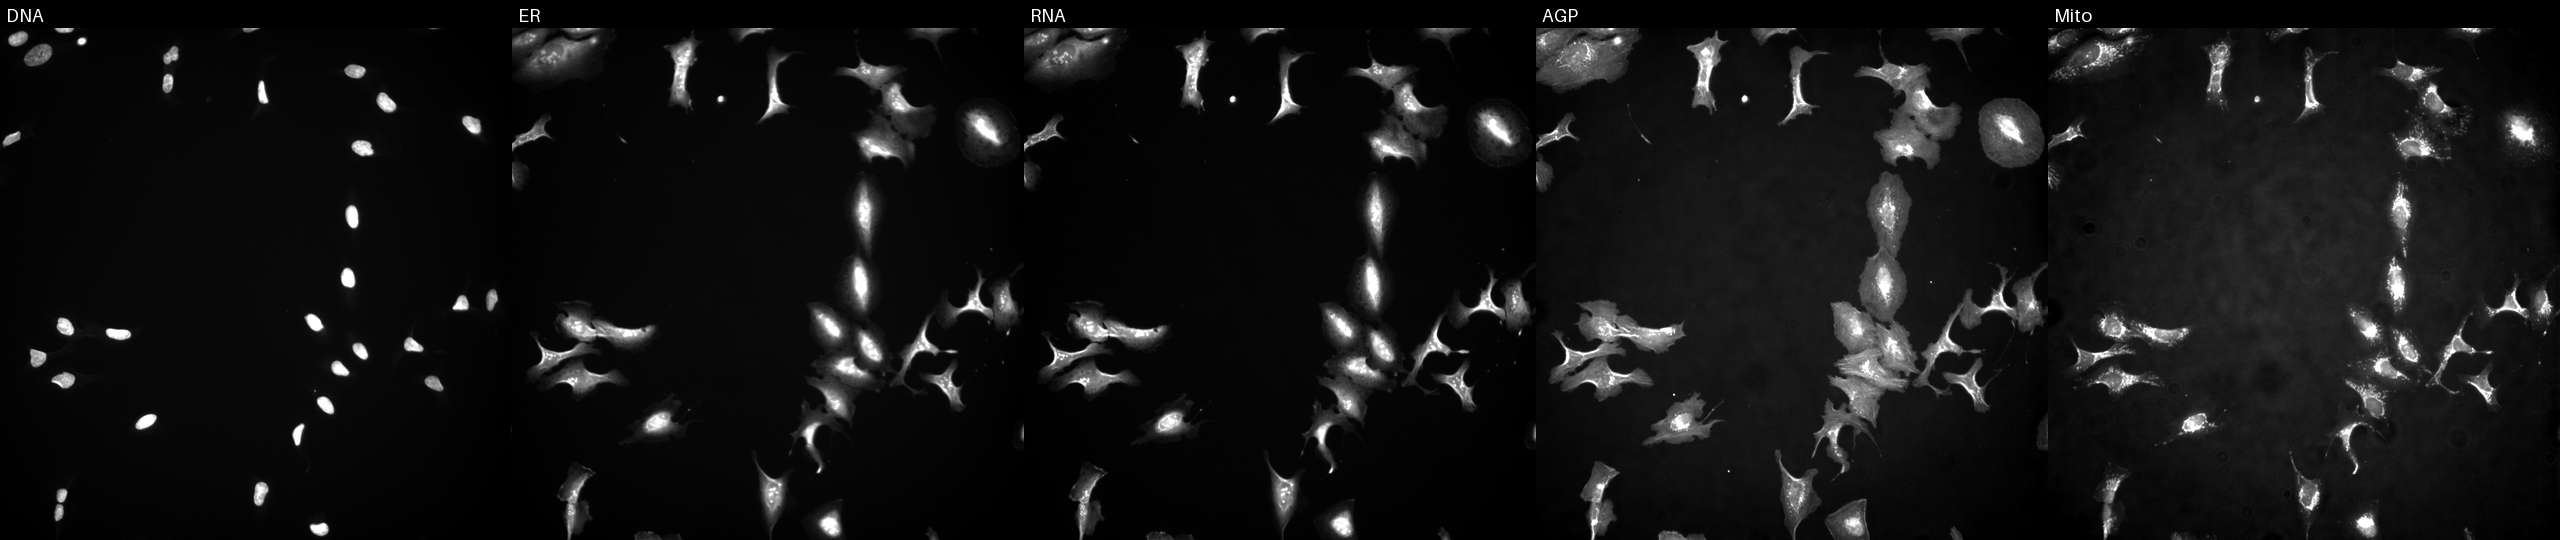
JUMP Cell Painting — ORF plate. U2OS cells with ATF6 overexpressed (ORF) (JUMP id JCP2022_910862). Panels show, left to right, DNA (nuclei); ER (endoplasmic reticulum); RNA (nucleoli and cytoplasmic RNA); AGP (actin cytoskeleton, Golgi, and plasma membrane); Mito (mitochondria).